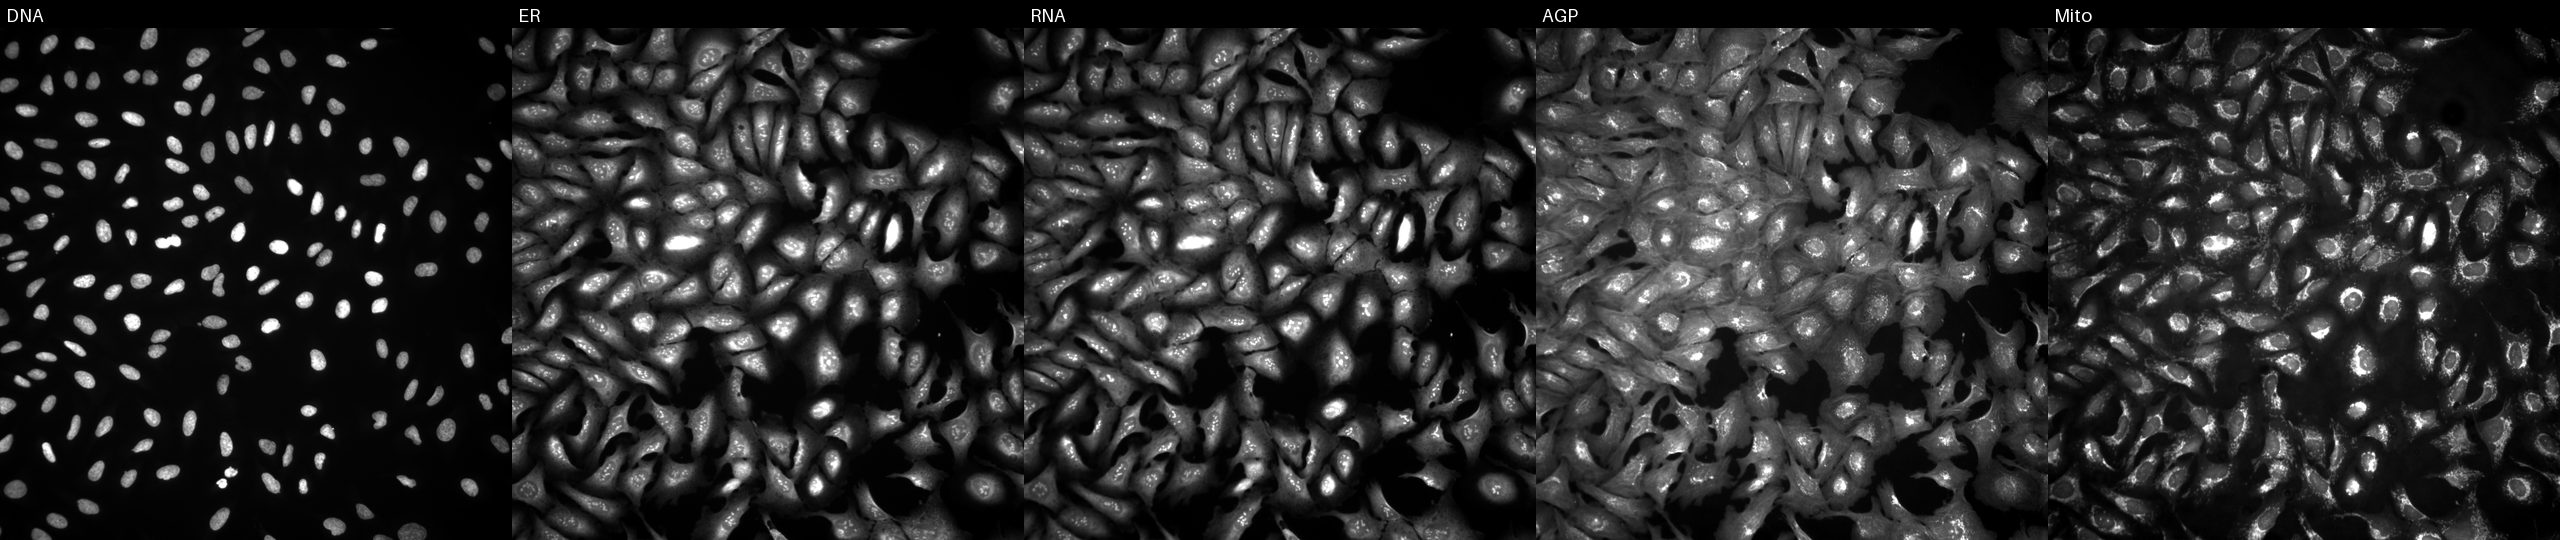
U2OS cells, Cell Painting assay, in an empty control well (no perturbation) (JUMP id JCP2022_999999). From left to right: DNA (nuclei); ER (endoplasmic reticulum); RNA (nucleoli and cytoplasmic RNA); AGP (actin cytoskeleton, Golgi, and plasma membrane); Mito (mitochondria). Each panel is percentile-stretched 16-bit fluorescence.